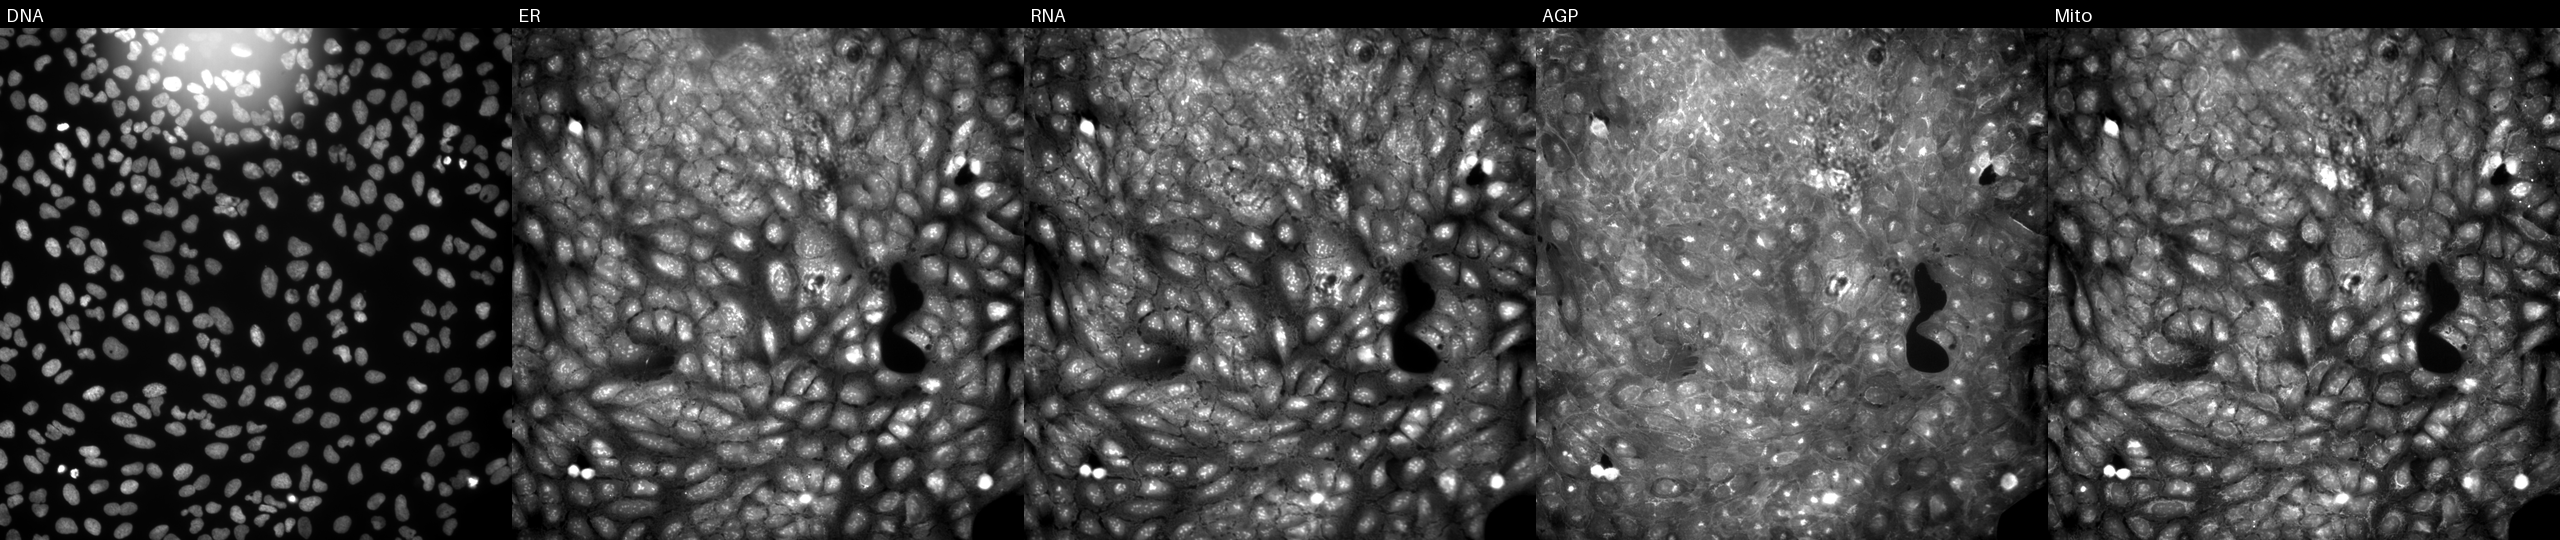
High-content fluorescence microscopy (Cell Painting). Cell line: U2OS. Perturbation: exposed to a small-molecule compound. From left to right: Hoechst 33342, concanavalin A, SYTO 14, phalloidin and WGA, MitoTracker.